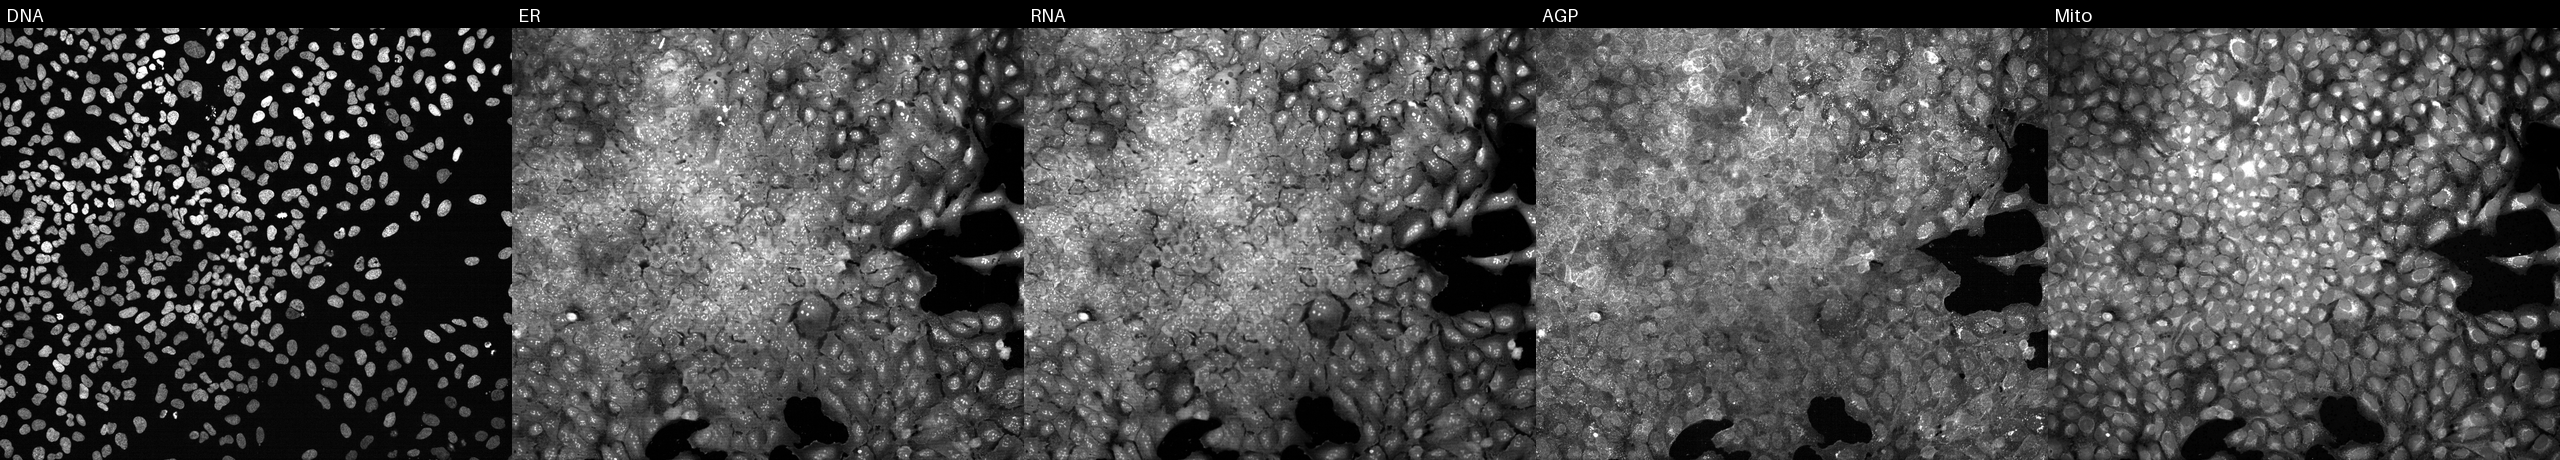
High-content fluorescence microscopy (Cell Painting). Cell line: U2OS. Perturbation: CRISPR-edited to disrupt PCMTD2 (JUMP id JCP2022_804964). Panels show, left to right, Hoechst 33342, concanavalin A, SYTO 14, phalloidin and WGA, MitoTracker.